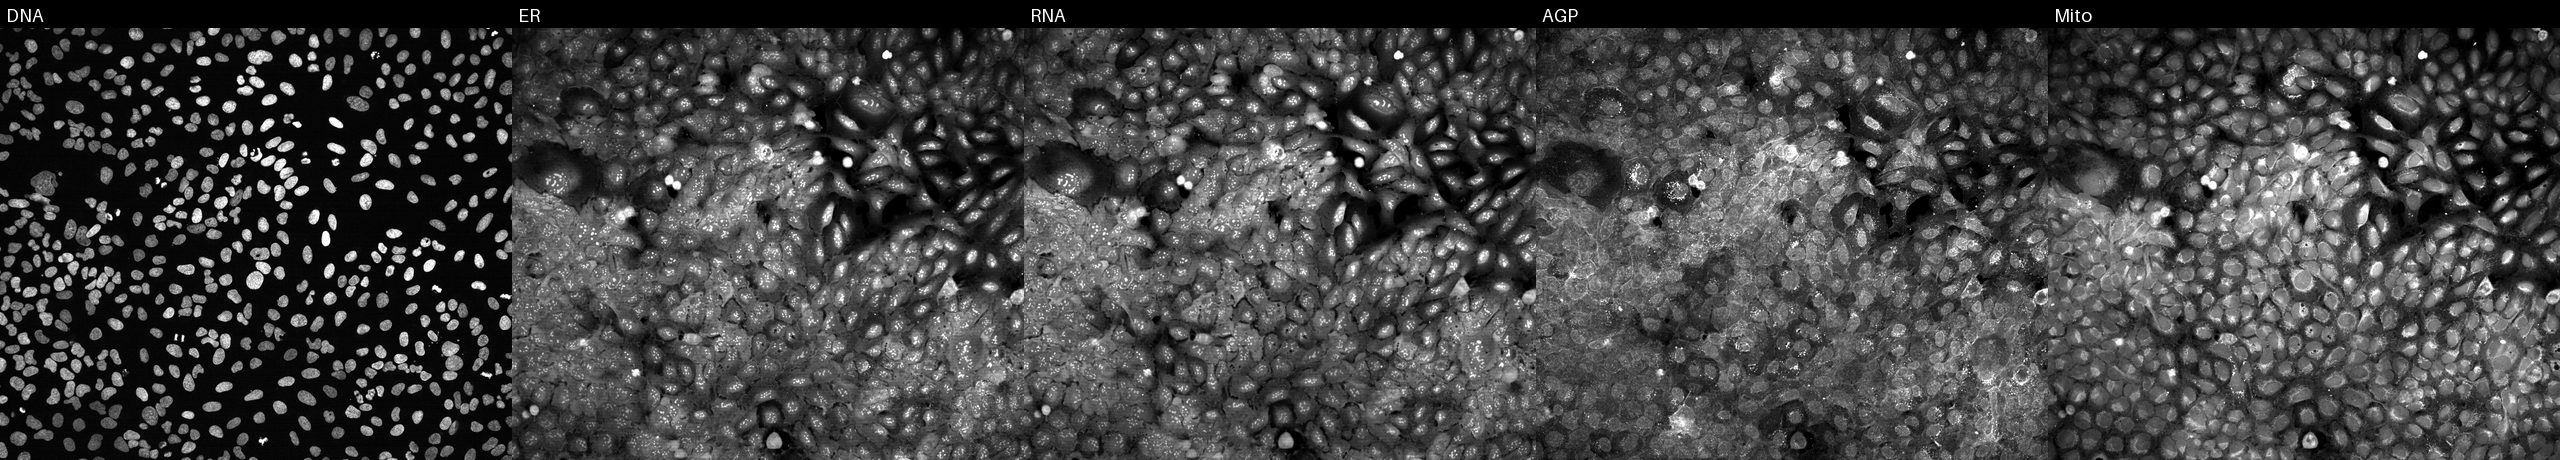
From left to right: Hoechst 33342, concanavalin A, SYTO 14, phalloidin and WGA, MitoTracker. U2OS osteosarcoma cells with no CRISPR guide (negative control) (JUMP id JCP2022_800001). Cell Painting assay, JUMP-CP dataset. Source 13, plate CP-CC9-R1-01, well H02.